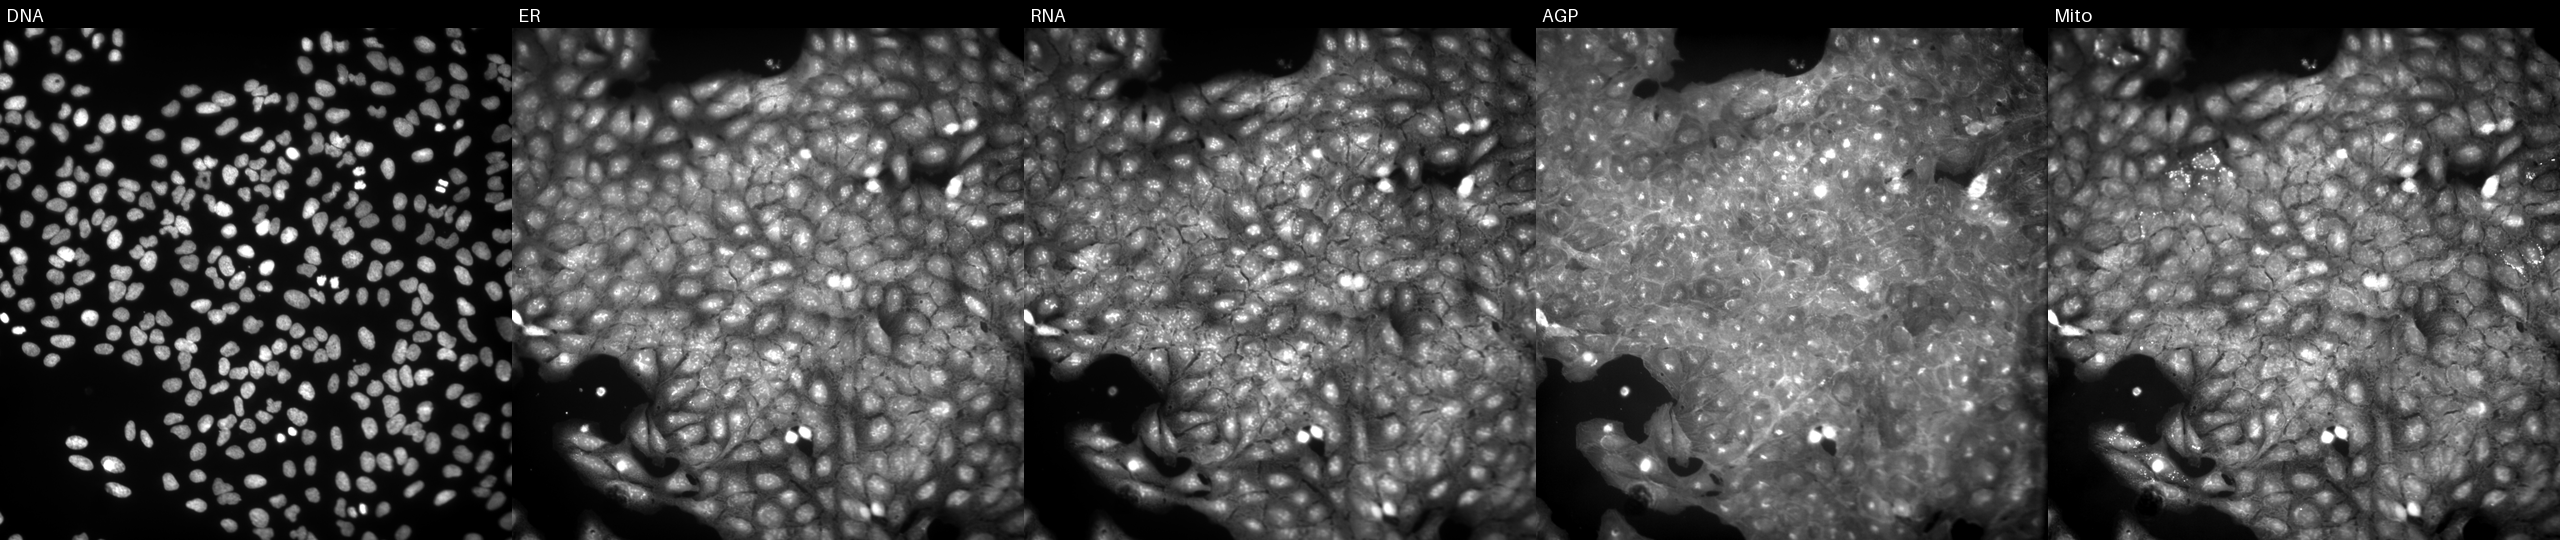
High-content fluorescence microscopy (Cell Painting). Cell line: U2OS. Perturbation: perturbed with a small-molecule compound (JUMP id JCP2022_095291). Channels (left→right): DNA (nuclei); ER (endoplasmic reticulum); RNA (nucleoli and cytoplasmic RNA); AGP (actin cytoskeleton, Golgi, and plasma membrane); Mito (mitochondria).